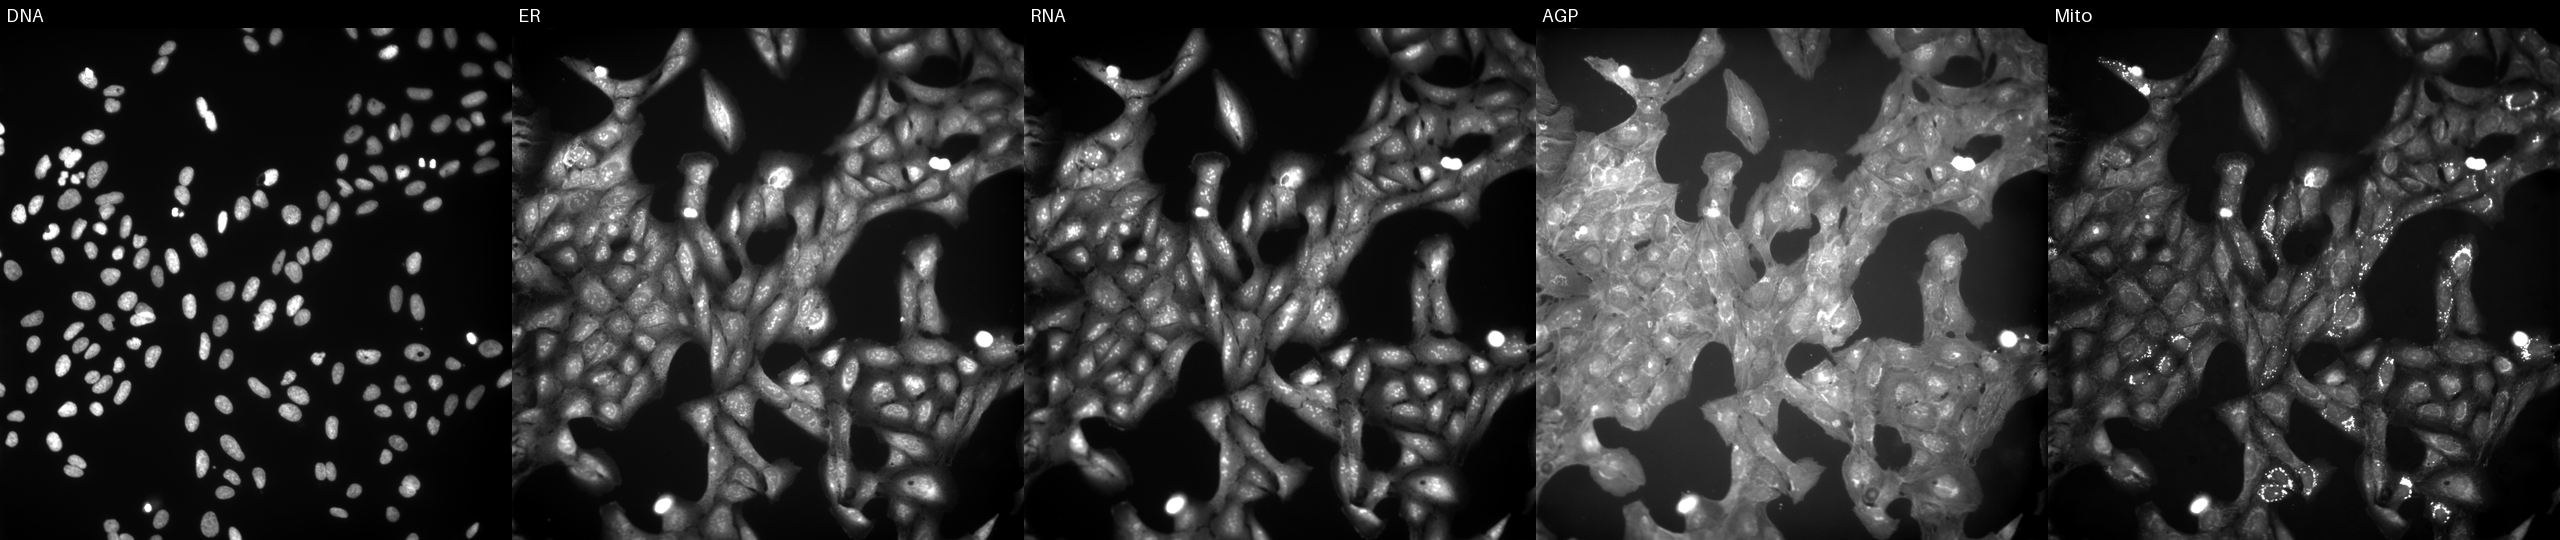
This image strip shows the five Cell Painting channels for a single field of U2OS cells perturbed with a small-molecule compound (InChIKey SNDKJCNAMXPNBX-UHFFFAOYSA-N) (JUMP id JCP2022_084326). The five panels, left to right, show Hoechst 33342, concanavalin A, SYTO 14, phalloidin and WGA, MitoTracker. Source 9, plate GR00003381, well AA11.